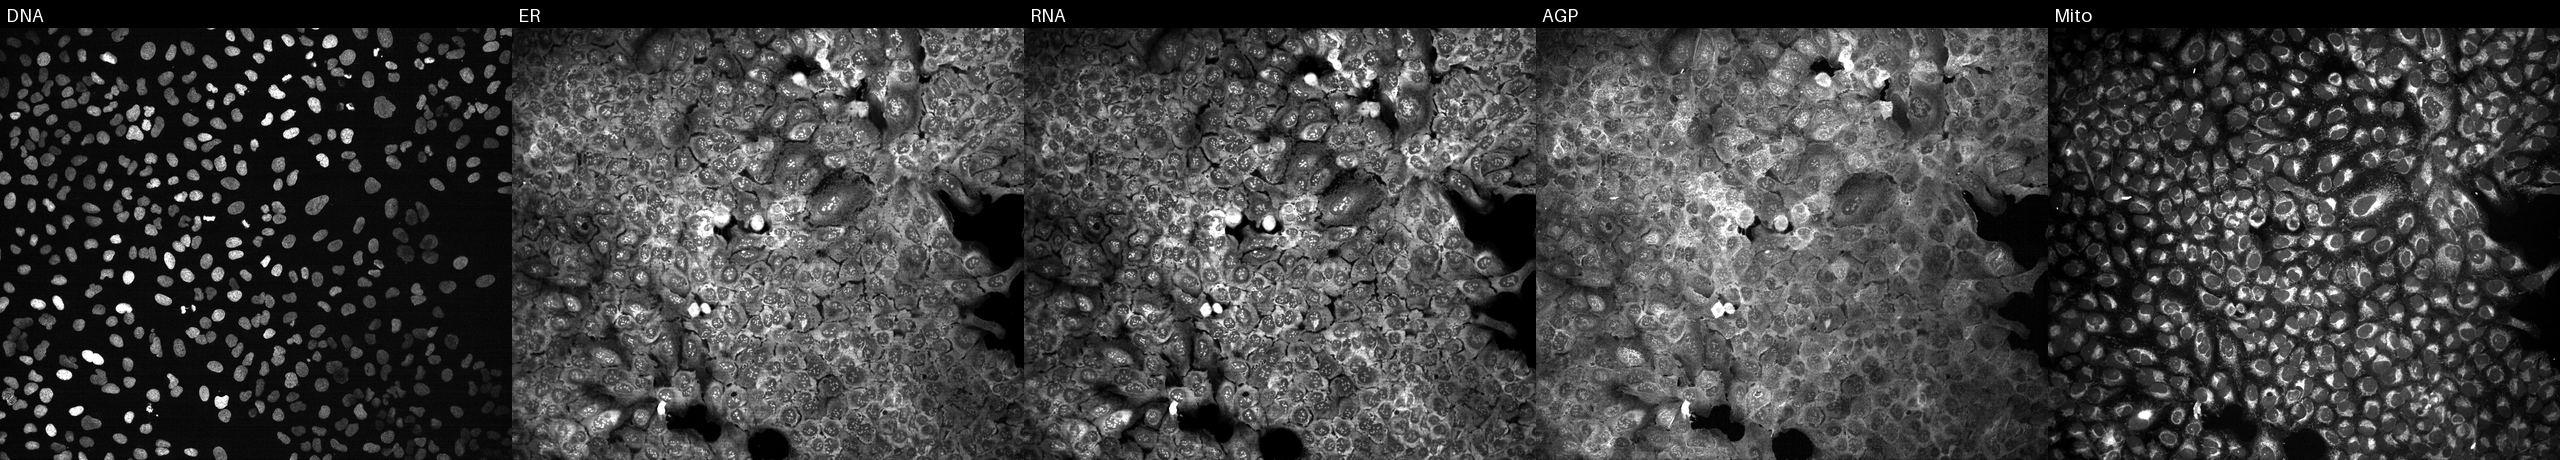
The five panels, left to right, show Hoechst 33342, concanavalin A, SYTO 14, phalloidin and WGA, MitoTracker. U2OS osteosarcoma cells with HS6ST3 knocked out by CRISPR. Cell Painting assay, JUMP-CP dataset. Source 13, plate CP-CC9-R3-01, well L20.